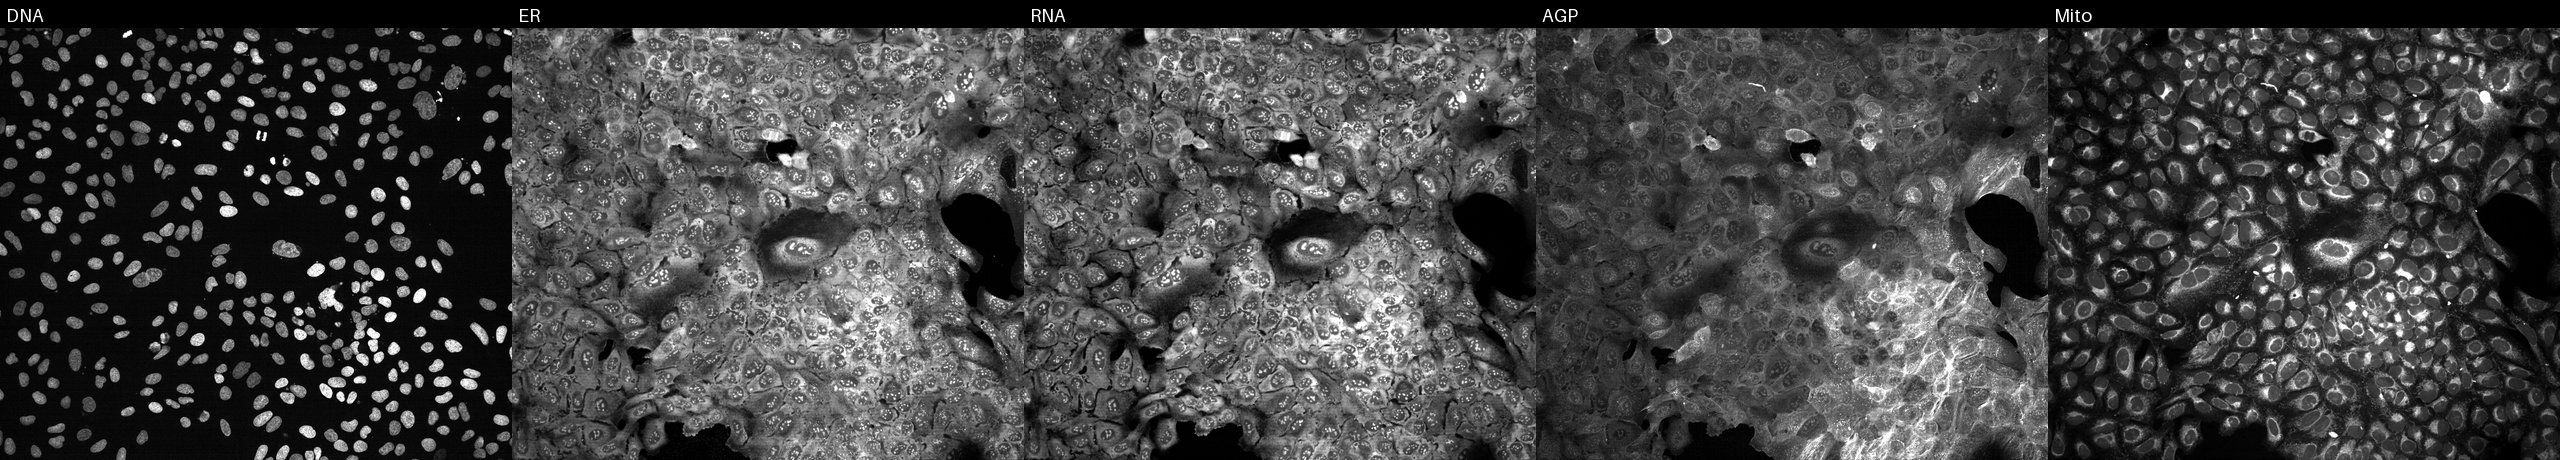
This image strip shows the five Cell Painting channels for a single field of U2OS cells CRISPR-edited to disrupt FASN (JUMP id JCP2022_802274). From left to right: DNA (nuclei); ER (endoplasmic reticulum); RNA (nucleoli and cytoplasmic RNA); AGP (actin cytoskeleton, Golgi, and plasma membrane); Mito (mitochondria).